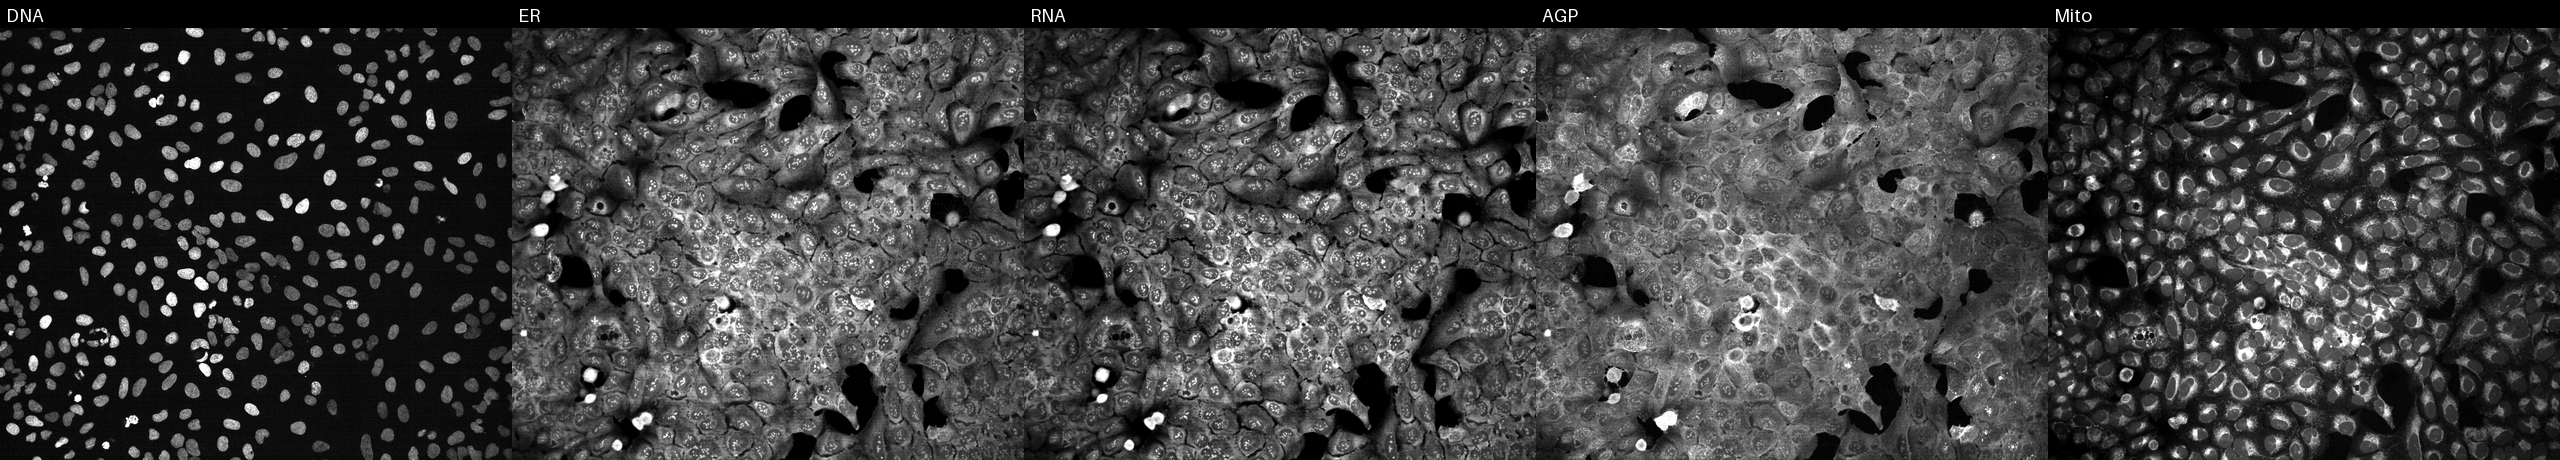
Panels show, left to right, DNA (nuclei); ER (endoplasmic reticulum); RNA (nucleoli and cytoplasmic RNA); AGP (actin cytoskeleton, Golgi, and plasma membrane); Mito (mitochondria). U2OS osteosarcoma cells following CRISPR knockout of PDE4C (JUMP id JCP2022_804992). Cell Painting assay, JUMP-CP dataset.